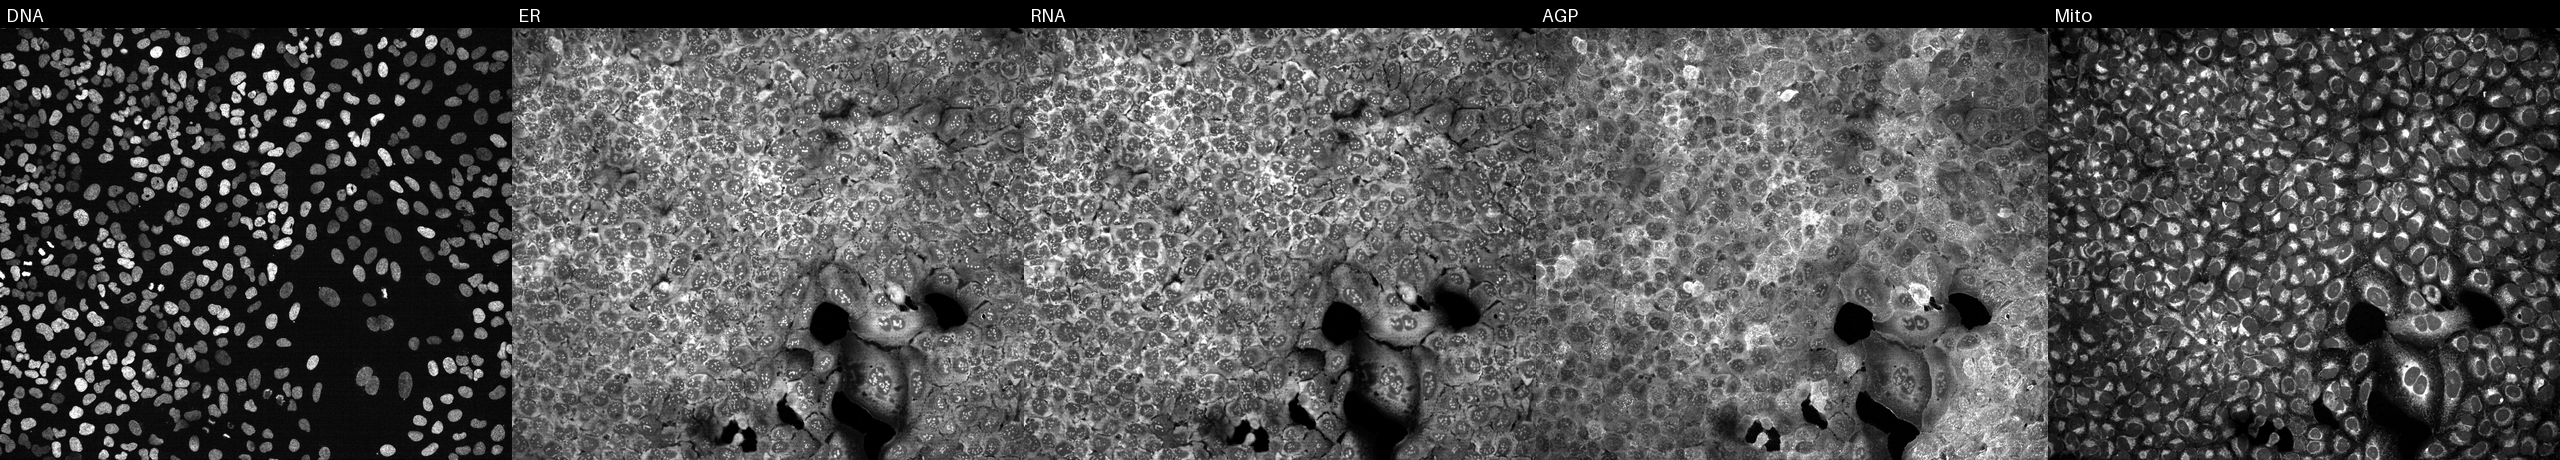
High-content fluorescence microscopy (Cell Painting). Cell line: U2OS. Perturbation: CRISPR-edited to disrupt NAA20 (JUMP id JCP2022_804408). From left to right: DNA, ER, RNA, AGP, and Mito.